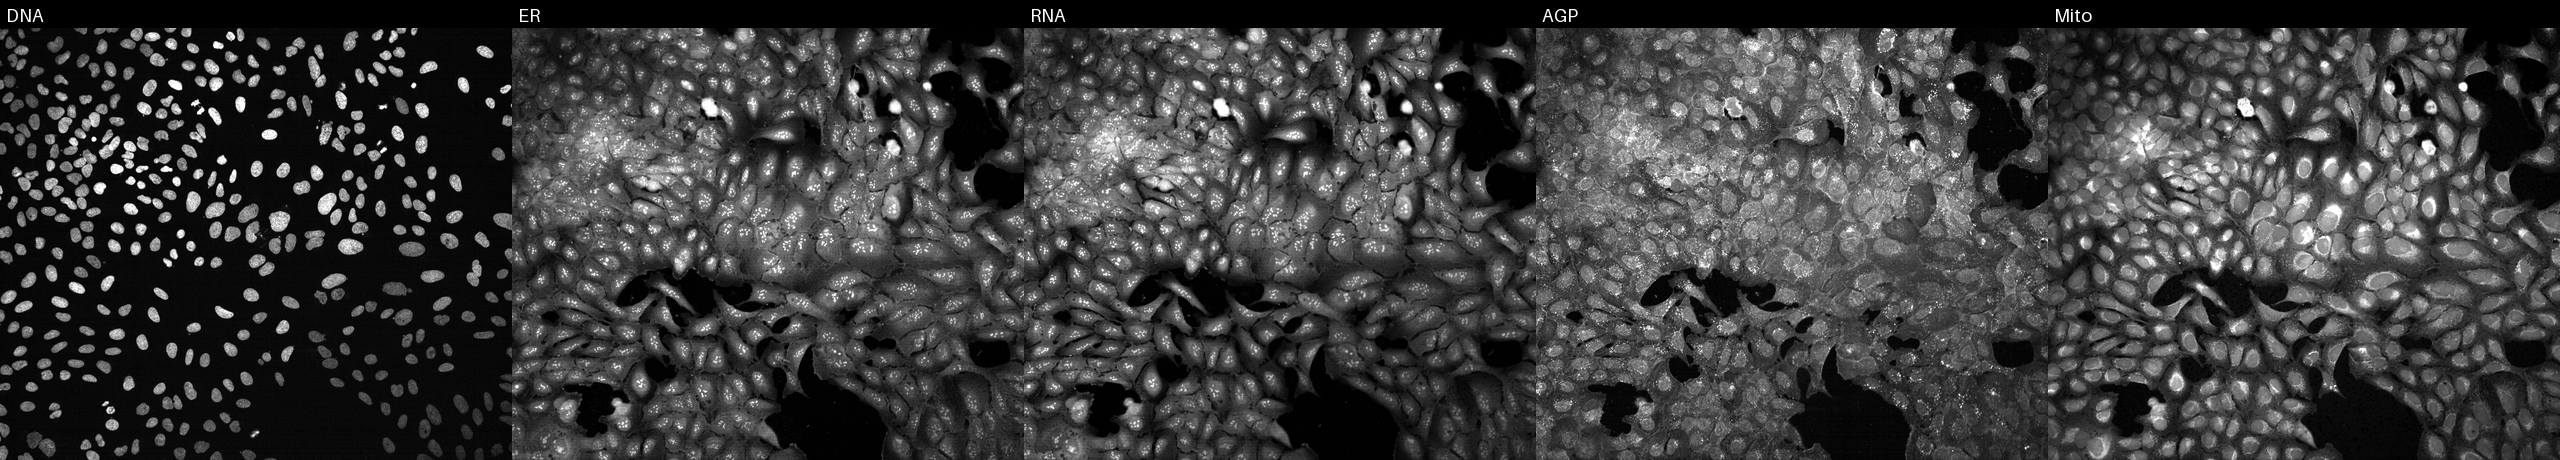
Five-channel Cell Painting image of U2OS cells with ACSS2 knocked out by CRISPR. Panels show, left to right, DNA (nuclei); ER (endoplasmic reticulum); RNA (nucleoli and cytoplasmic RNA); AGP (actin cytoskeleton, Golgi, and plasma membrane); Mito (mitochondria).